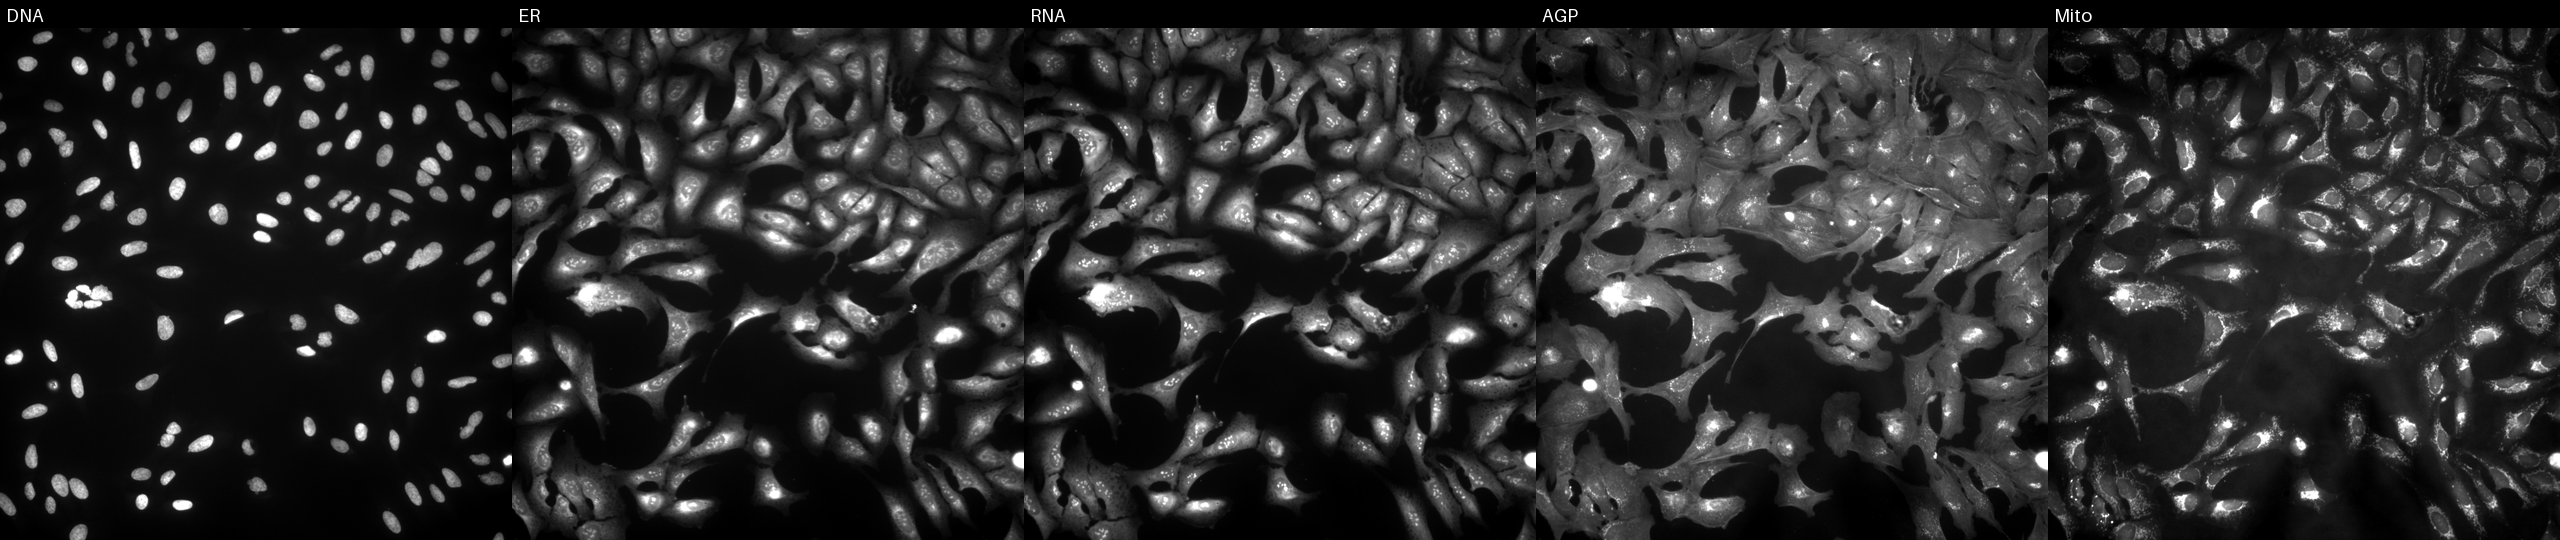
High-content fluorescence microscopy (Cell Painting). Cell line: U2OS. Perturbation: overexpressing FAM47B via ORF transduction (JUMP id JCP2022_904816). From left to right: Hoechst 33342, concanavalin A, SYTO 14, phalloidin and WGA, MitoTracker. Source 4, plate BR00123506, well H15.